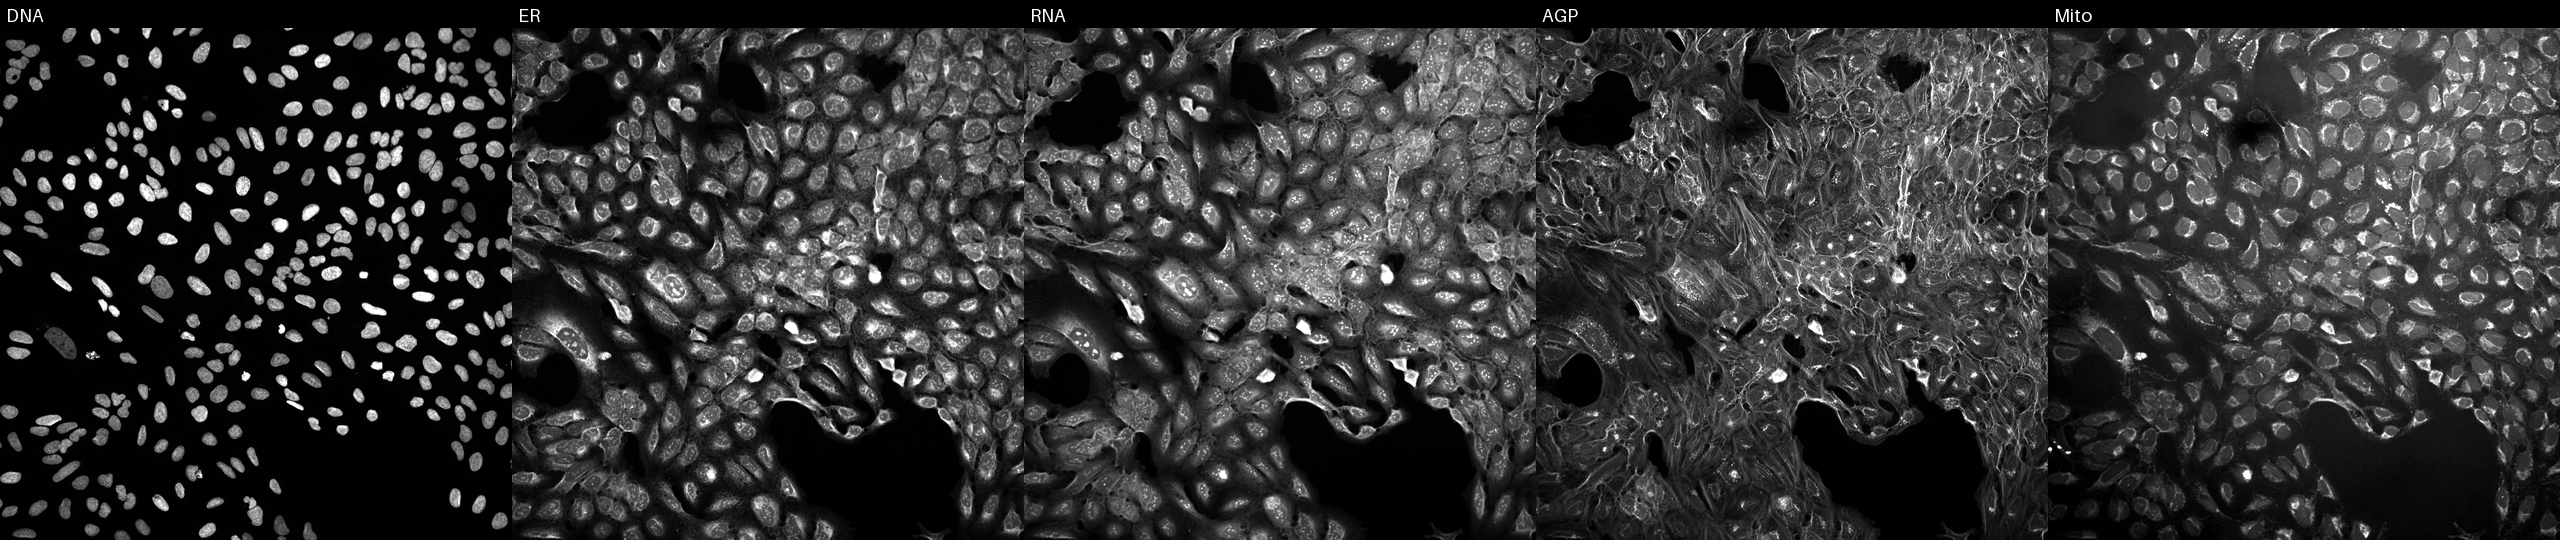
U2OS cells, Cell Painting assay, treated with quinidine (positive-control compound). The five panels, left to right, show Hoechst 33342, concanavalin A, SYTO 14, phalloidin and WGA, MitoTracker. Each panel is percentile-stretched 16-bit fluorescence. Source 10, plate Dest210531-152324, well O01.